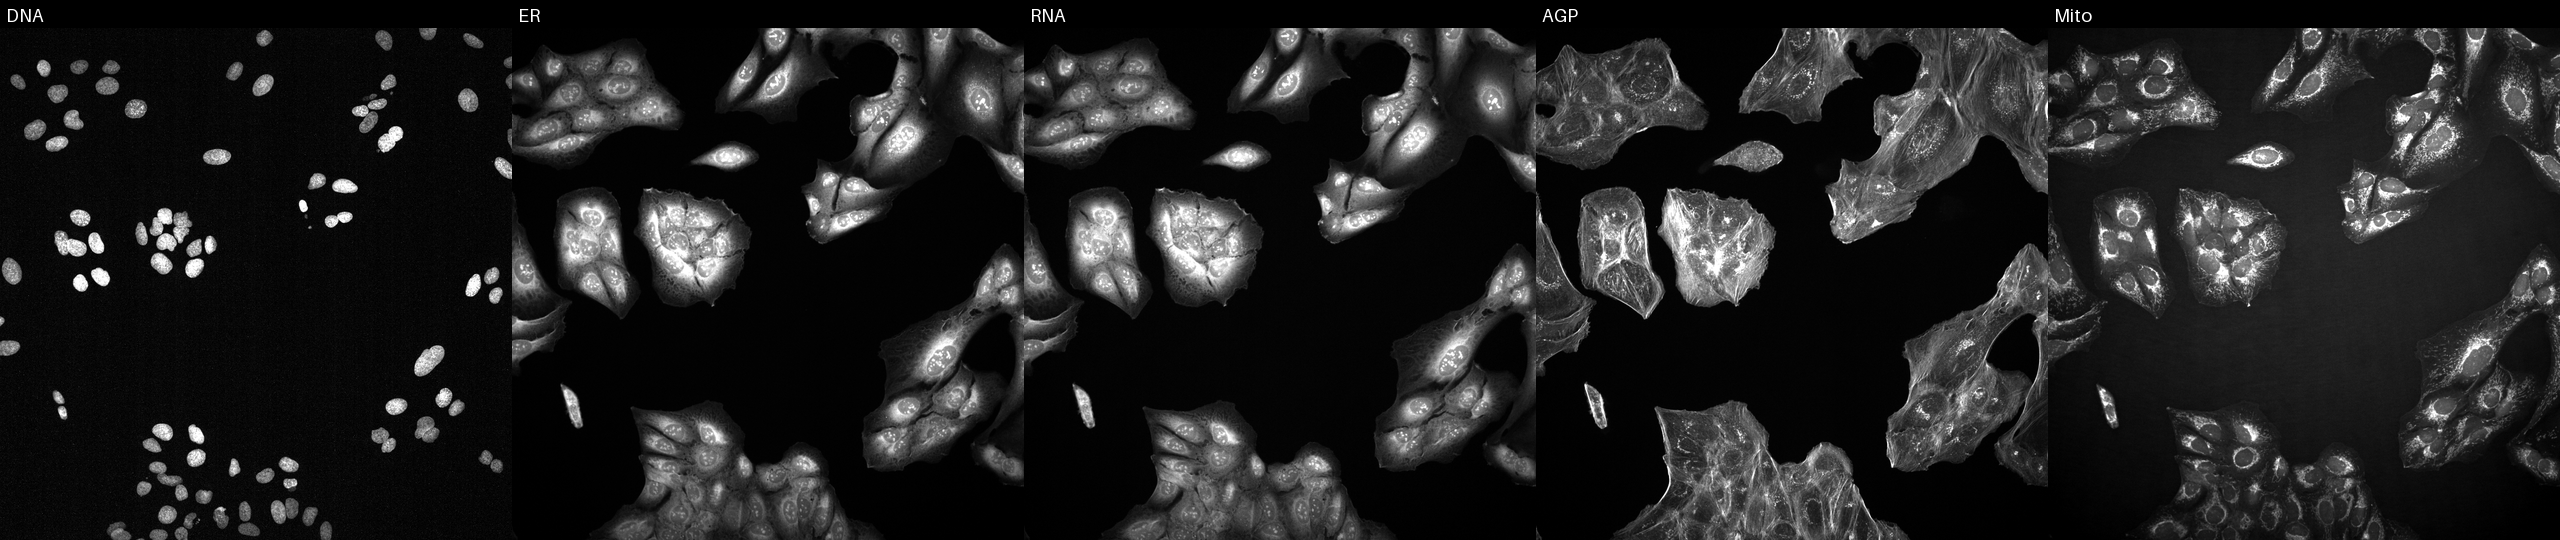
JUMP Cell Painting — TARGET2 plate. U2OS cells perturbed with a small-molecule compound. From left to right: DNA (nuclei); ER (endoplasmic reticulum); RNA (nucleoli and cytoplasmic RNA); AGP (actin cytoskeleton, Golgi, and plasma membrane); Mito (mitochondria). Source 2, plate 1053600674, well M04.